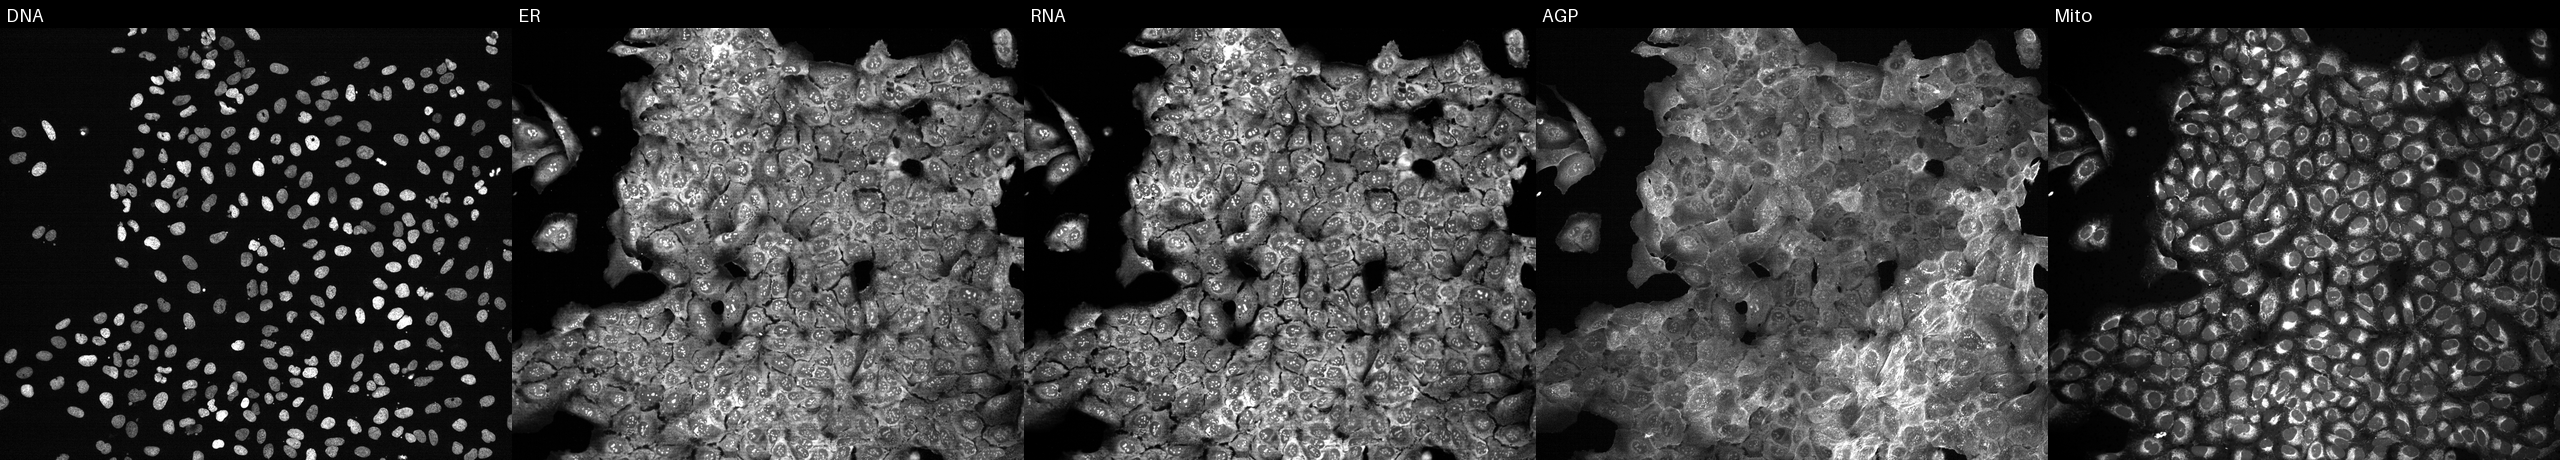
High-content fluorescence microscopy (Cell Painting). Cell line: U2OS. Perturbation: with FCRL2 knocked out by CRISPR (JUMP id JCP2022_802353). The five panels, left to right, show DNA (nuclei); ER (endoplasmic reticulum); RNA (nucleoli and cytoplasmic RNA); AGP (actin cytoskeleton, Golgi, and plasma membrane); Mito (mitochondria). Source 13, plate CP-CC9-R2-01, well F19.